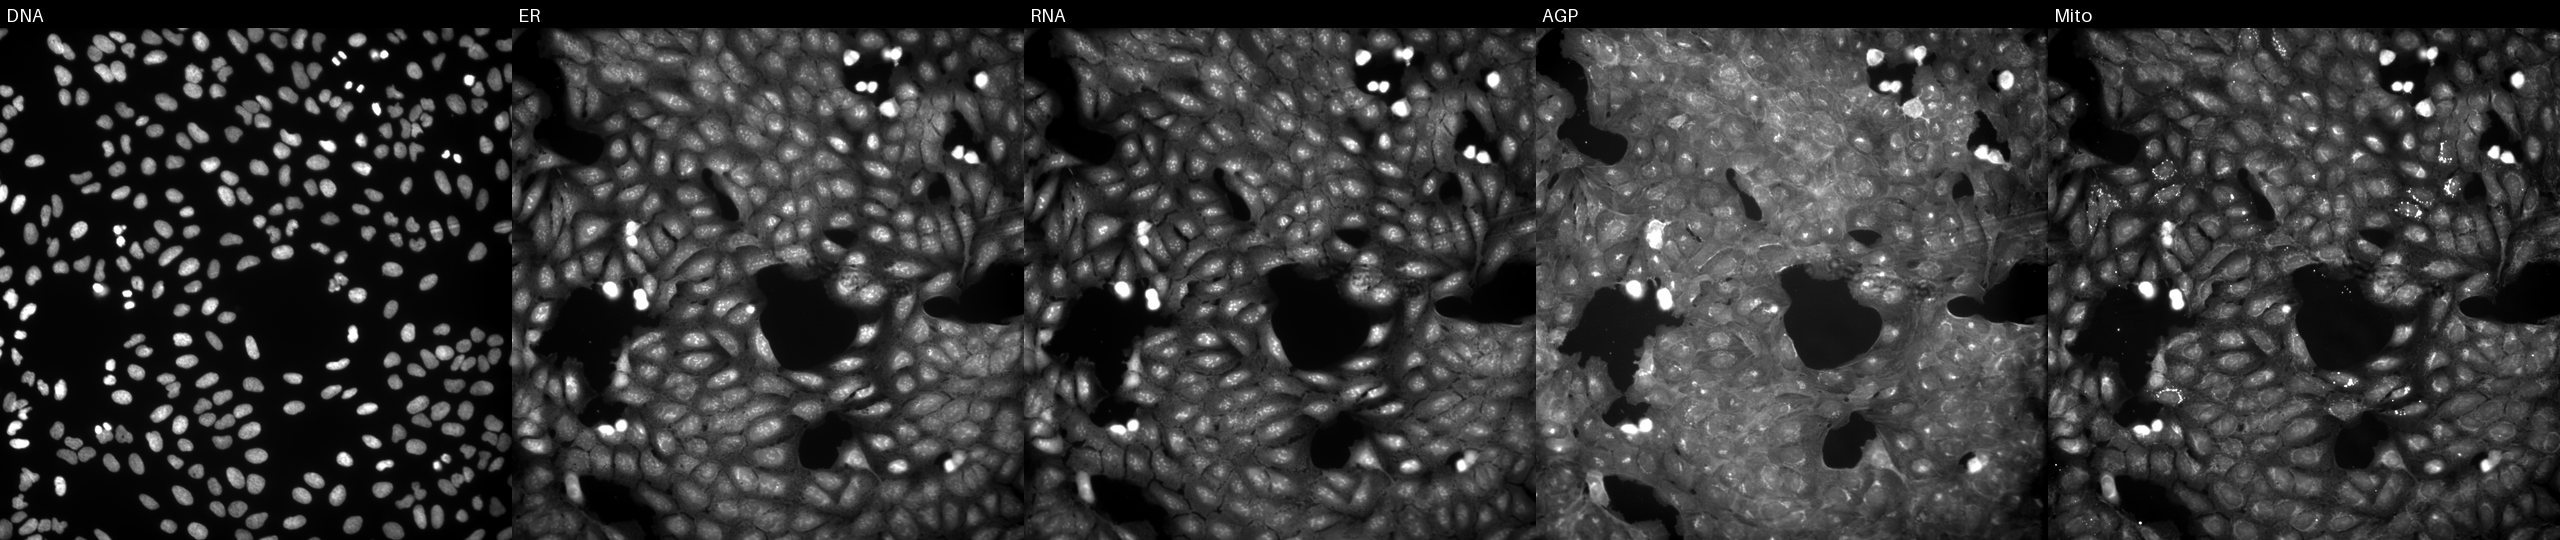
The five panels, left to right, show DNA, ER, RNA, AGP, and Mito. U2OS osteosarcoma cells perturbed with a small-molecule compound (InChIKey IANULKJFHGLGOX-UHFFFAOYSA-N). Cell Painting assay, JUMP-CP dataset.